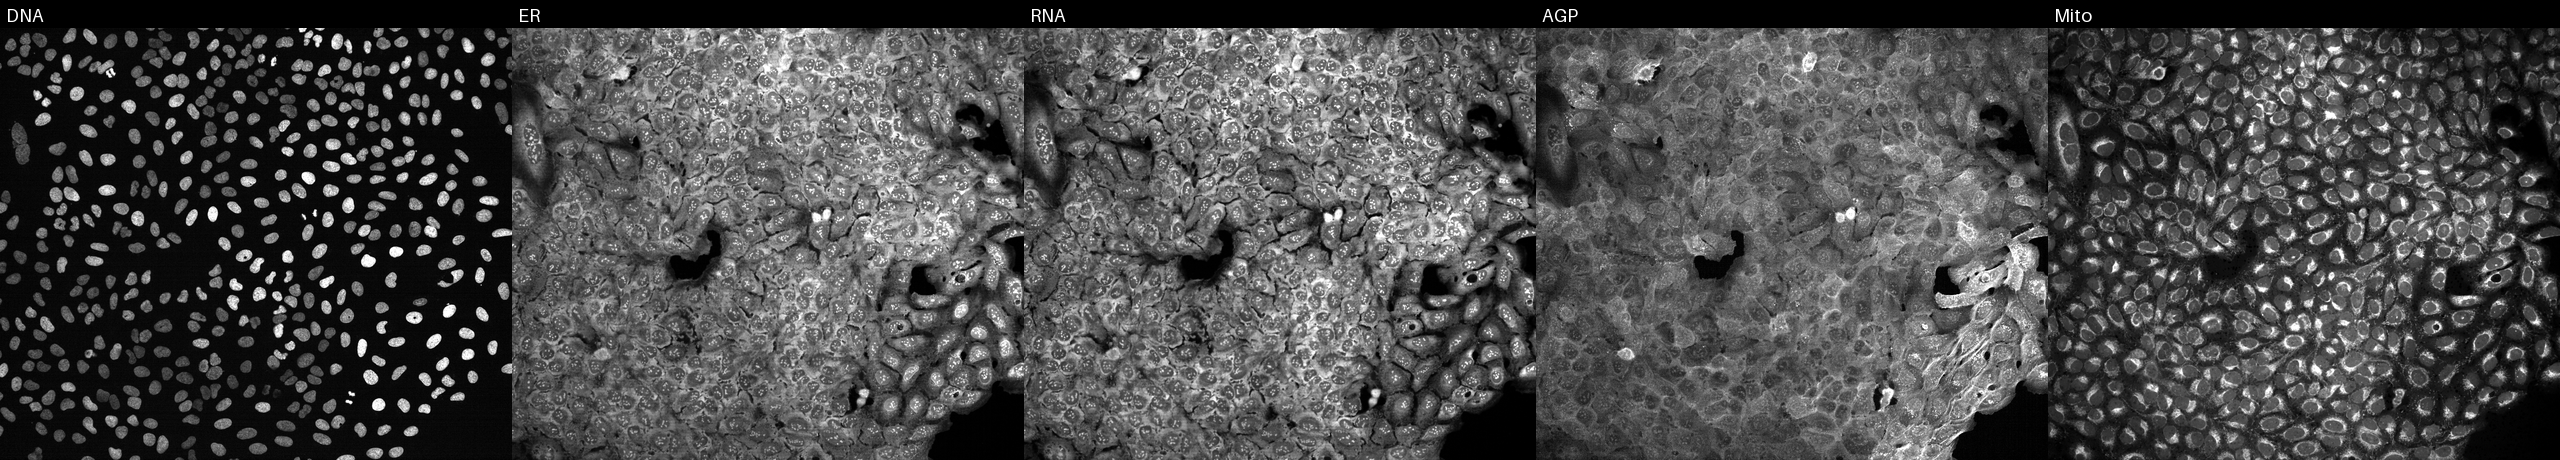
High-content fluorescence microscopy (Cell Painting). Cell line: U2OS. Perturbation: exposed to DMSO alone as a negative control. Channels (left→right): DNA (nuclei); ER (endoplasmic reticulum); RNA (nucleoli and cytoplasmic RNA); AGP (actin cytoskeleton, Golgi, and plasma membrane); Mito (mitochondria).